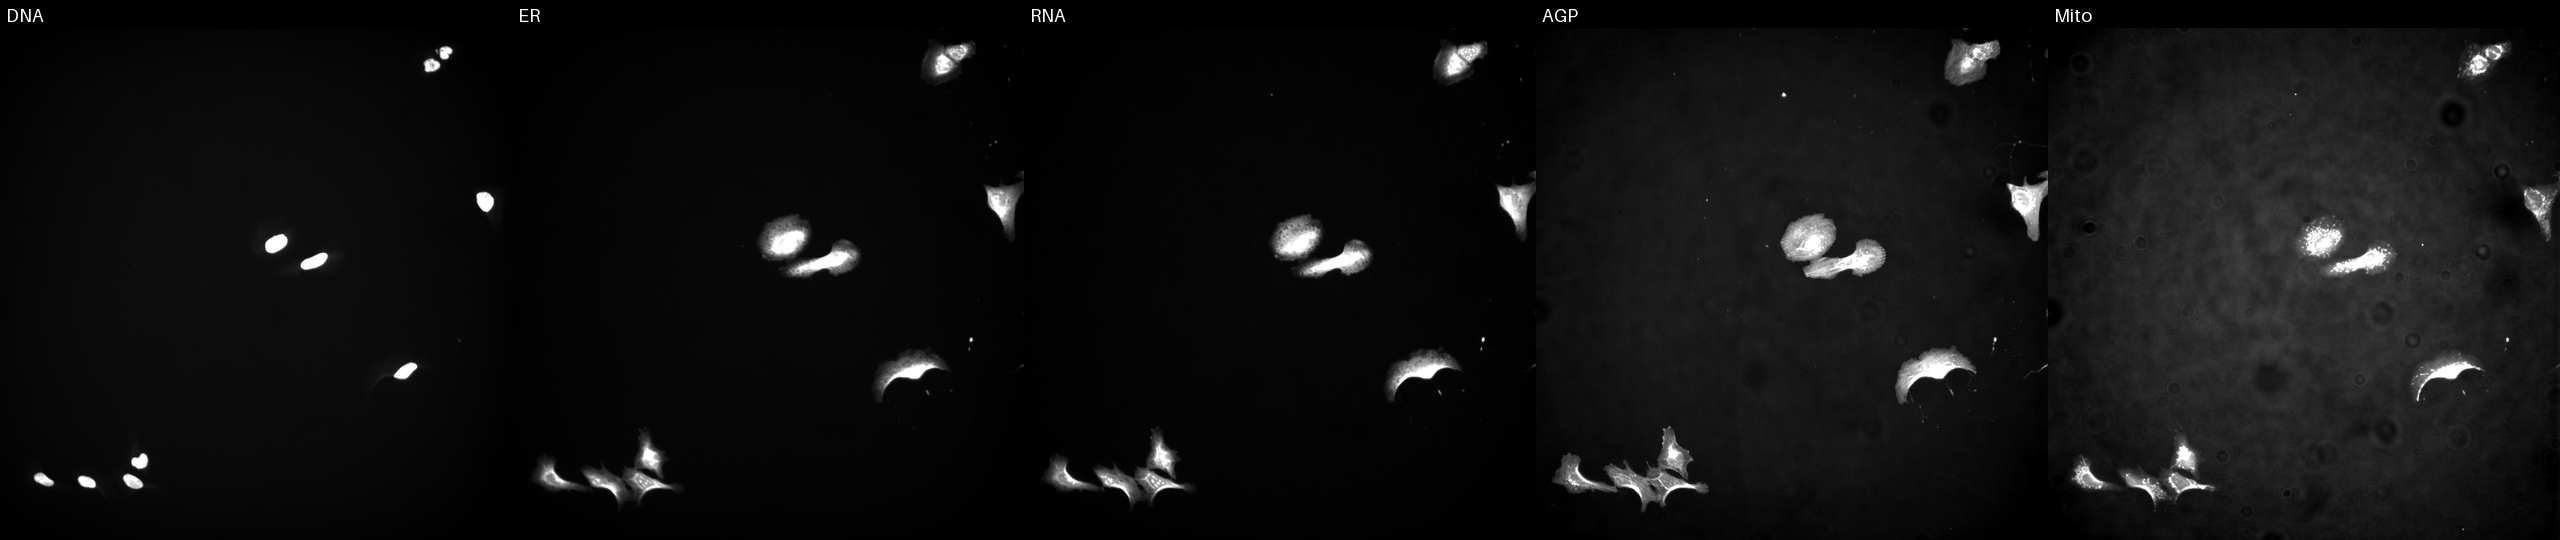
This image strip shows the five Cell Painting channels for a single field of U2OS cells overexpressing FGFRL1 via ORF transduction (JUMP id JCP2022_914093). Channels (left→right): Hoechst 33342, concanavalin A, SYTO 14, phalloidin and WGA, MitoTracker.